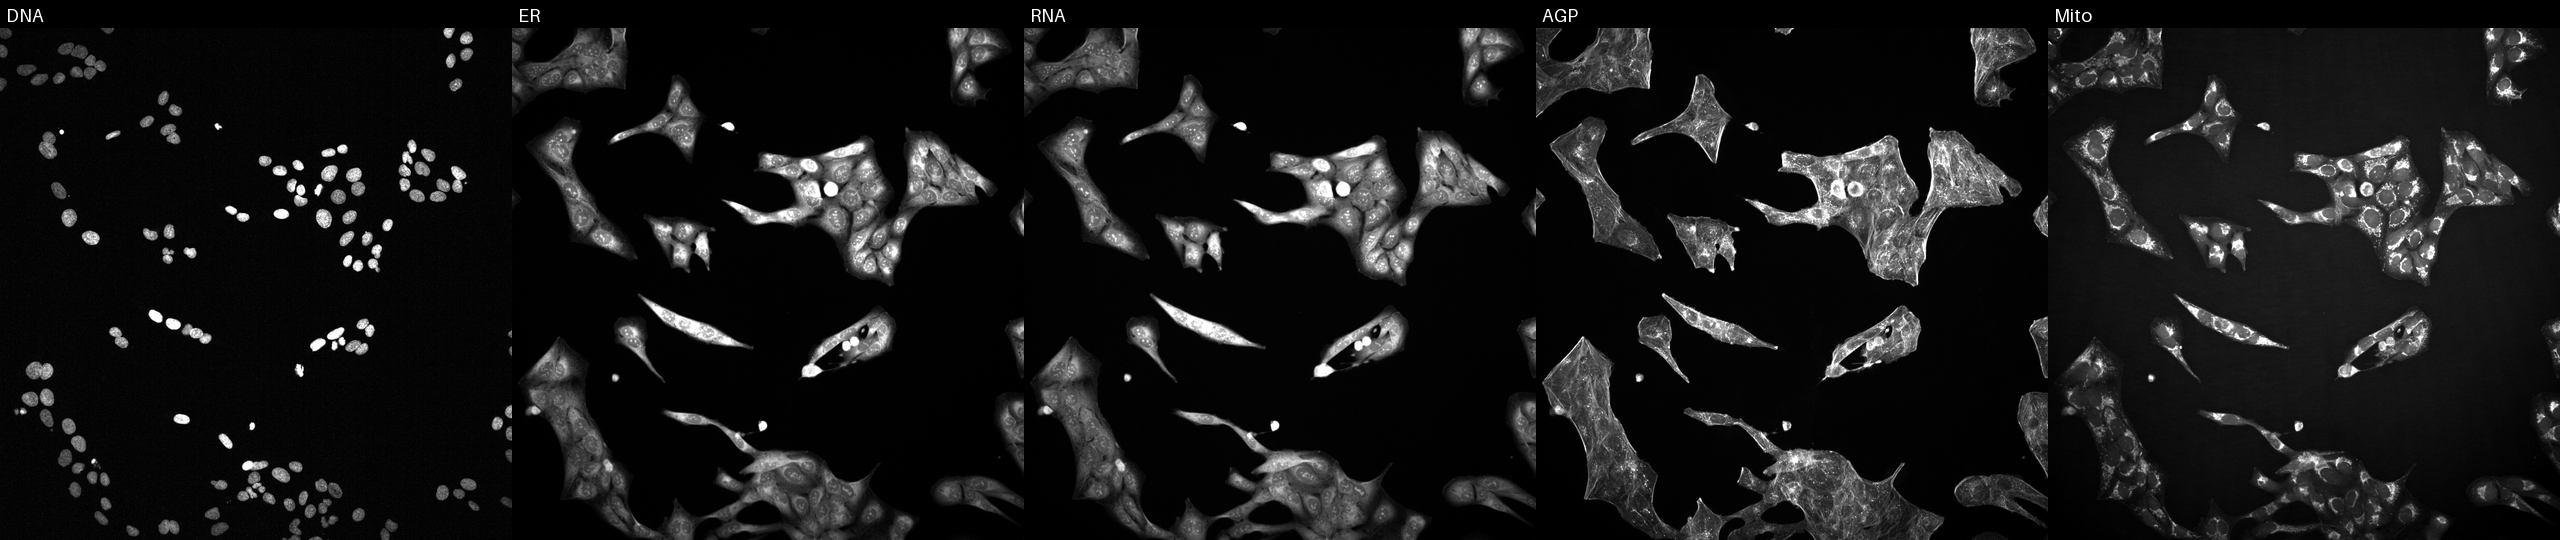
High-content fluorescence microscopy (Cell Painting). Cell line: U2OS. Perturbation: perturbed with a small-molecule compound (InChIKey RYMZZMVNJRMUDD-UHFFFAOYSA-N). From left to right: Hoechst 33342, concanavalin A, SYTO 14, phalloidin and WGA, MitoTracker. Source 2, plate 1053600674, well N02.